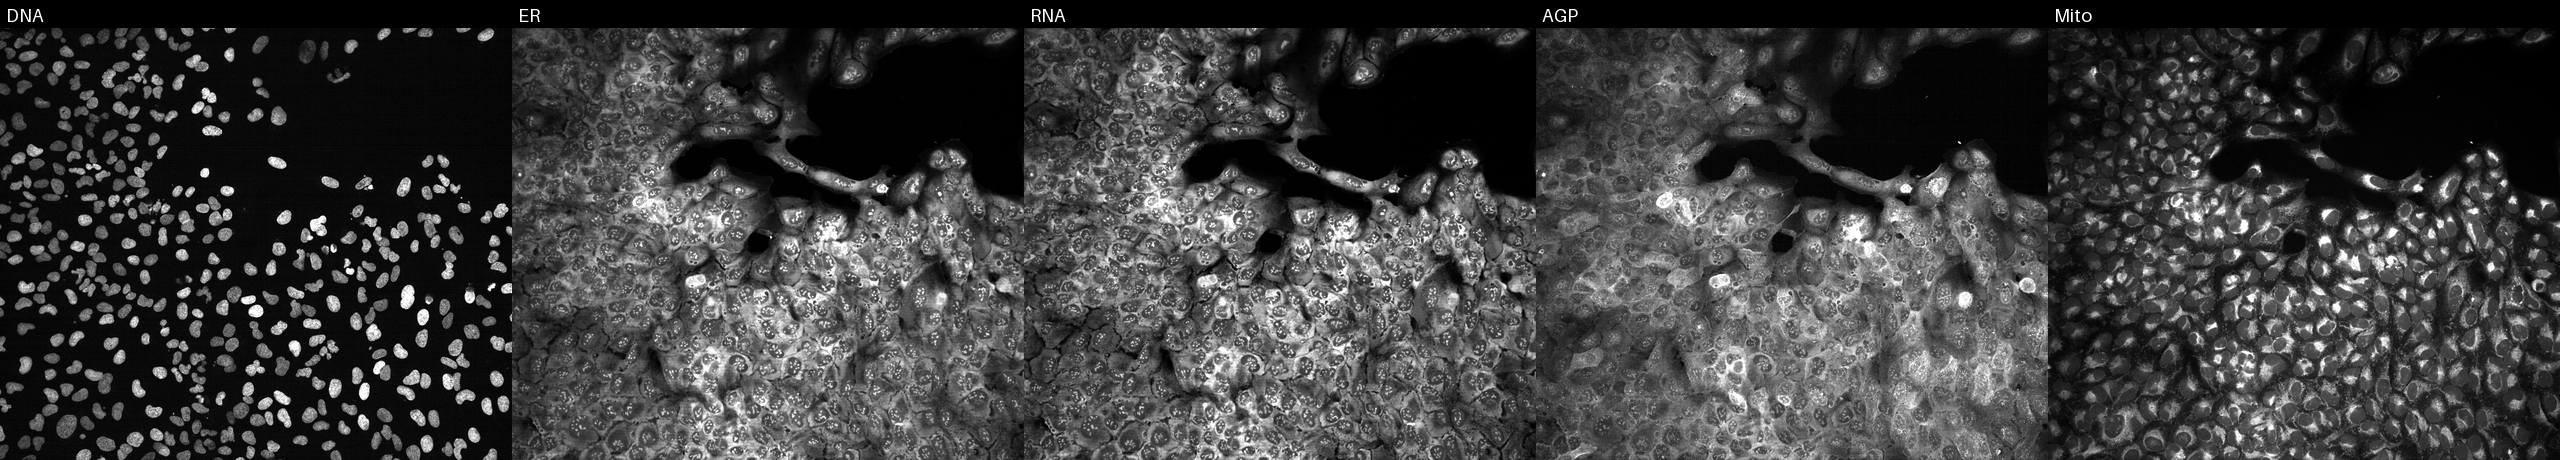
JUMP Cell Painting — CRISPR plate. U2OS cells following CRISPR knockout of PTBP1. Panels show, left to right, DNA, ER, RNA, AGP, and Mito. Source 13, plate CP-CC9-R4-03, well P17.